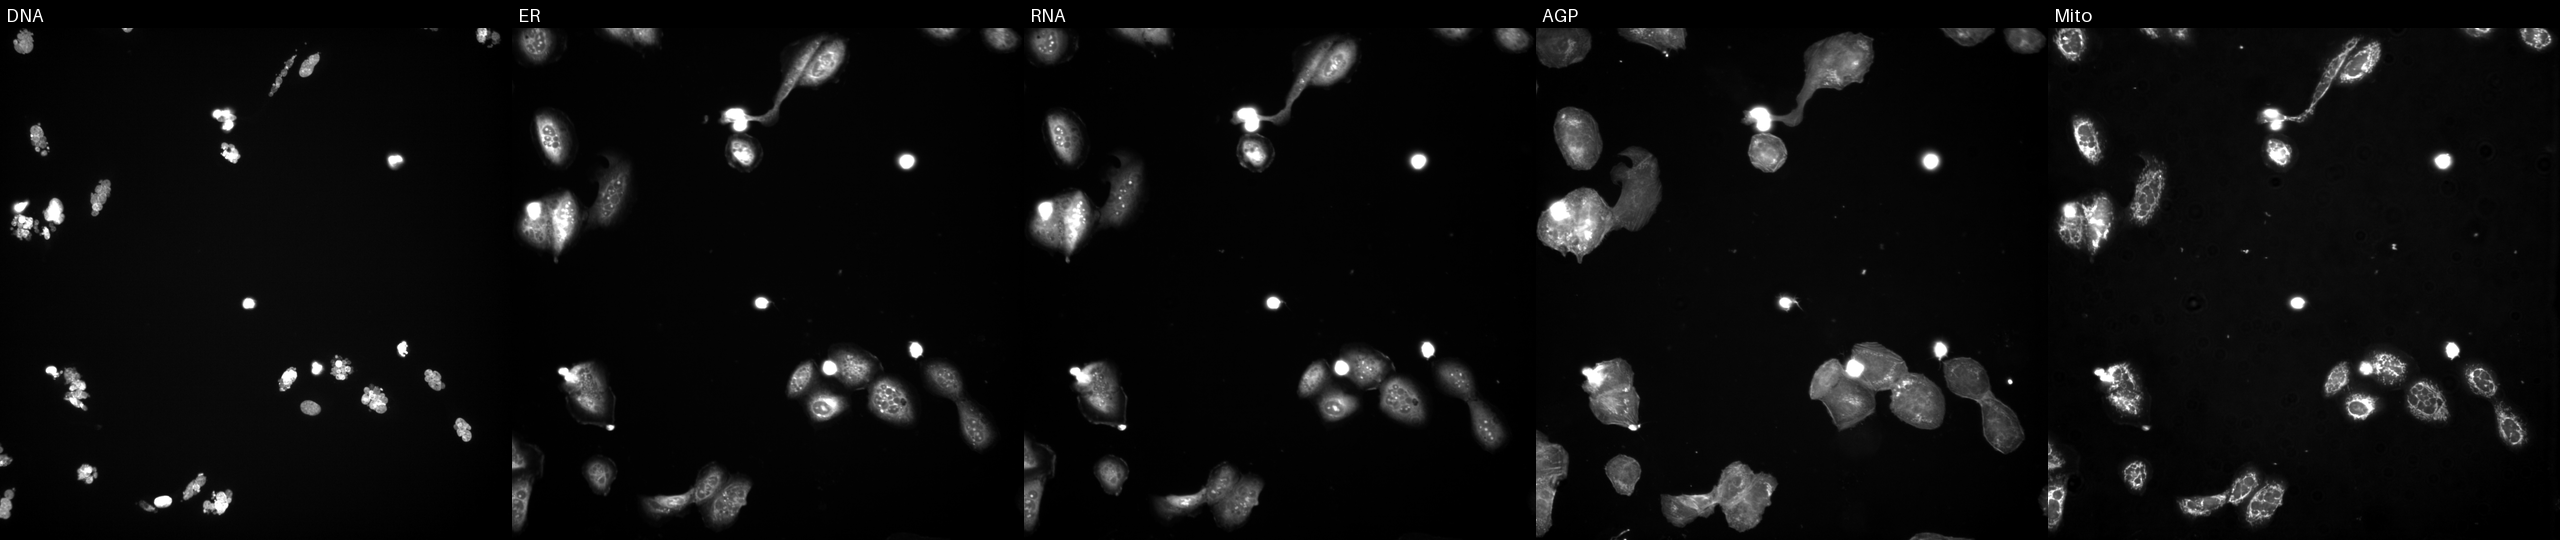
Five-channel Cell Painting image of U2OS cells treated with a small-molecule compound (InChIKey FABUFPQFXZVHFB-UHFFFAOYSA-N). Channels (left→right): DNA, ER, RNA, AGP, and Mito.